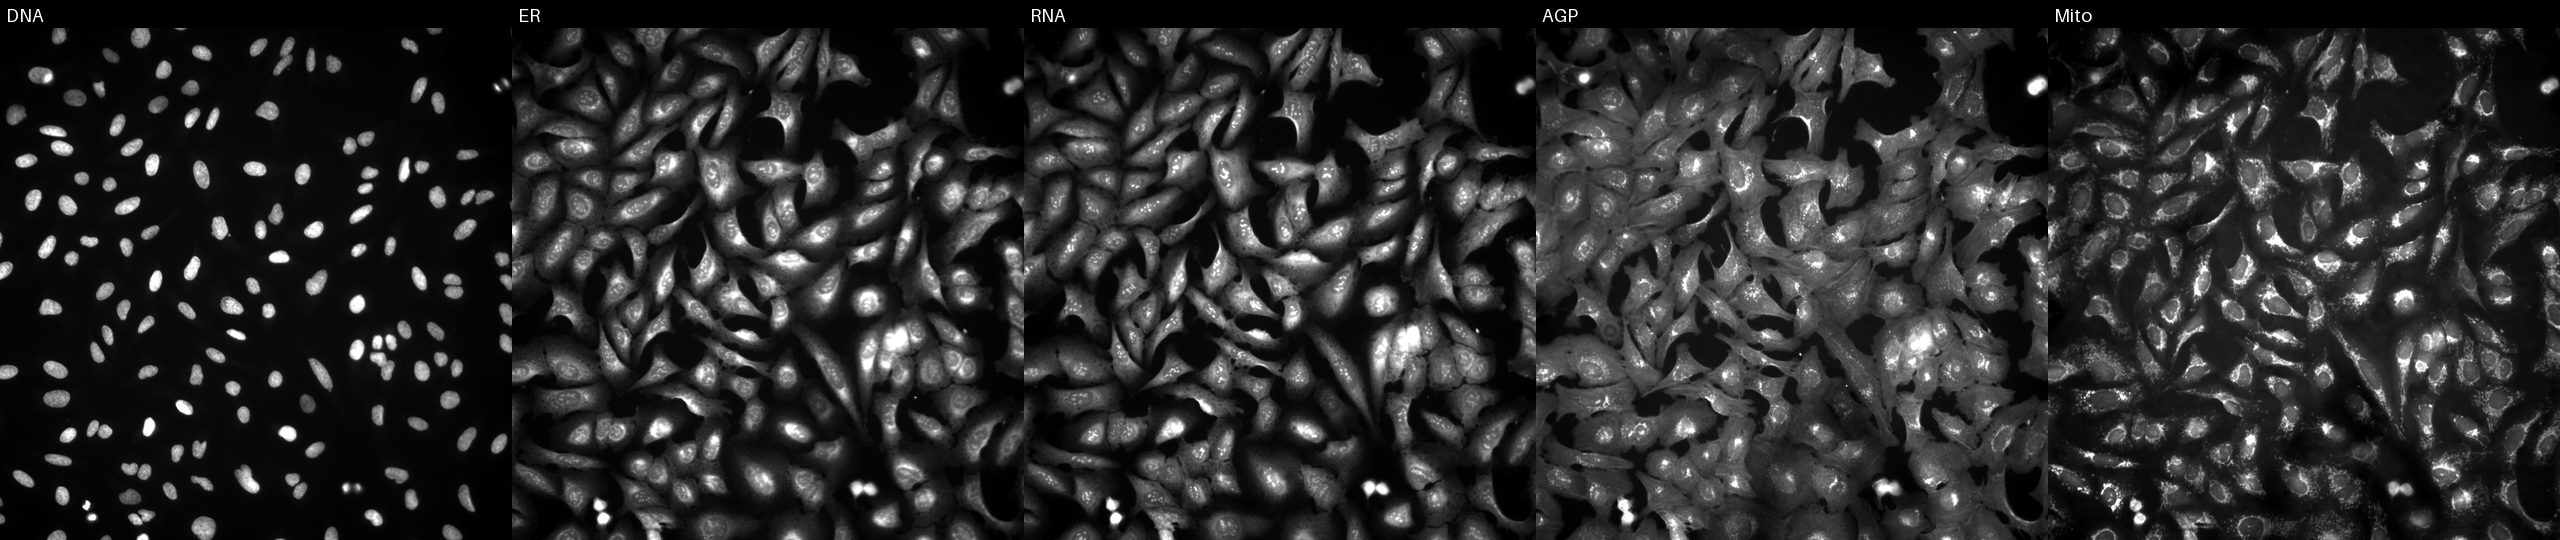
This image strip shows the five Cell Painting channels for a single field of U2OS cells with CFAP206 overexpressed (ORF). Panels show, left to right, DNA, ER, RNA, AGP, and Mito.